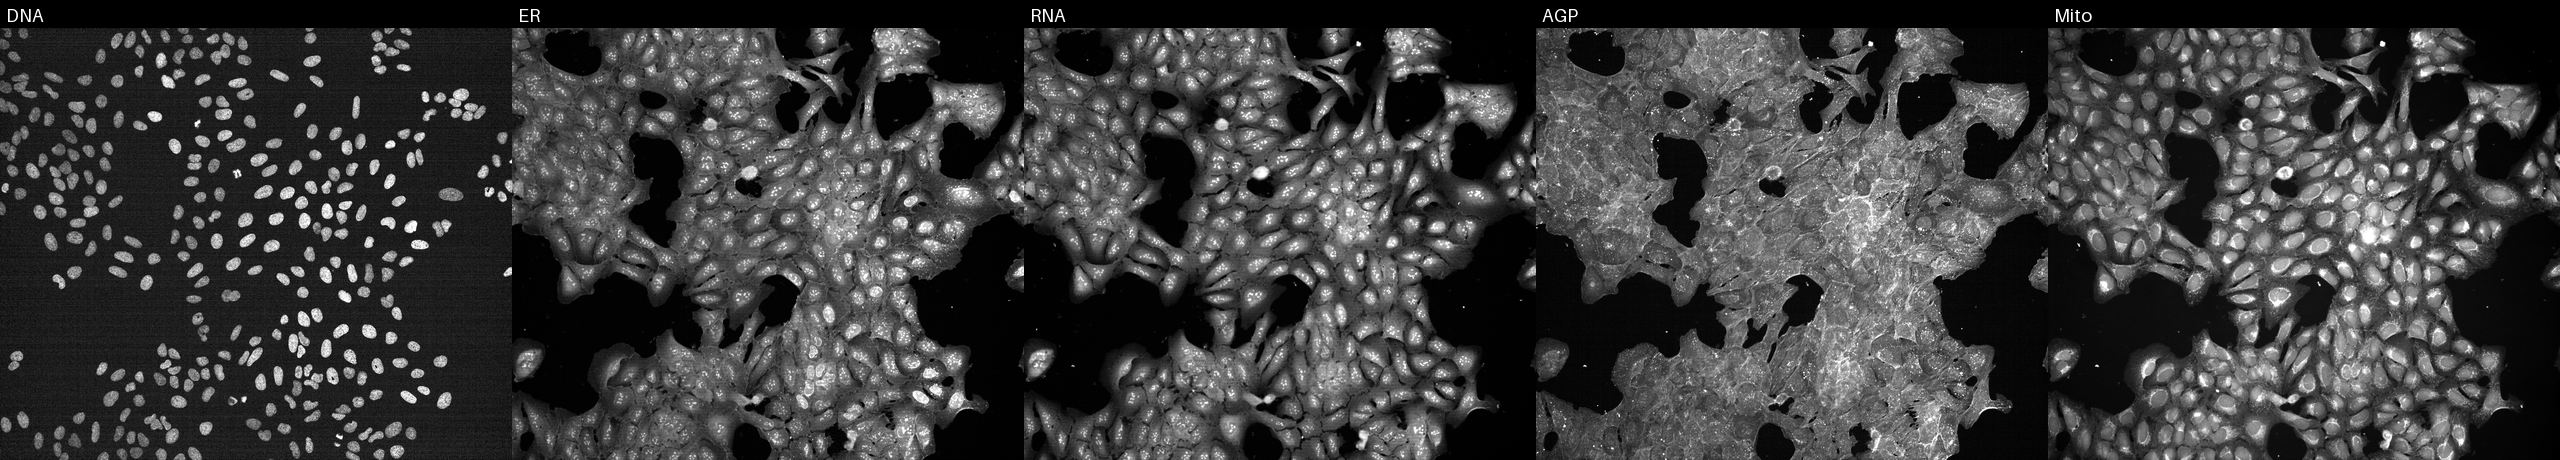
High-content fluorescence microscopy (Cell Painting). Cell line: U2OS. Perturbation: exposed to a small-molecule compound (InChIKey QXKHYNVANLEOEG-UHFFFAOYSA-N) [SMILES: COc1c2occc2cc2ccc(=O)oc12] (JUMP id JCP2022_076523). Channels (left→right): Hoechst 33342, concanavalin A, SYTO 14, phalloidin and WGA, MitoTracker.